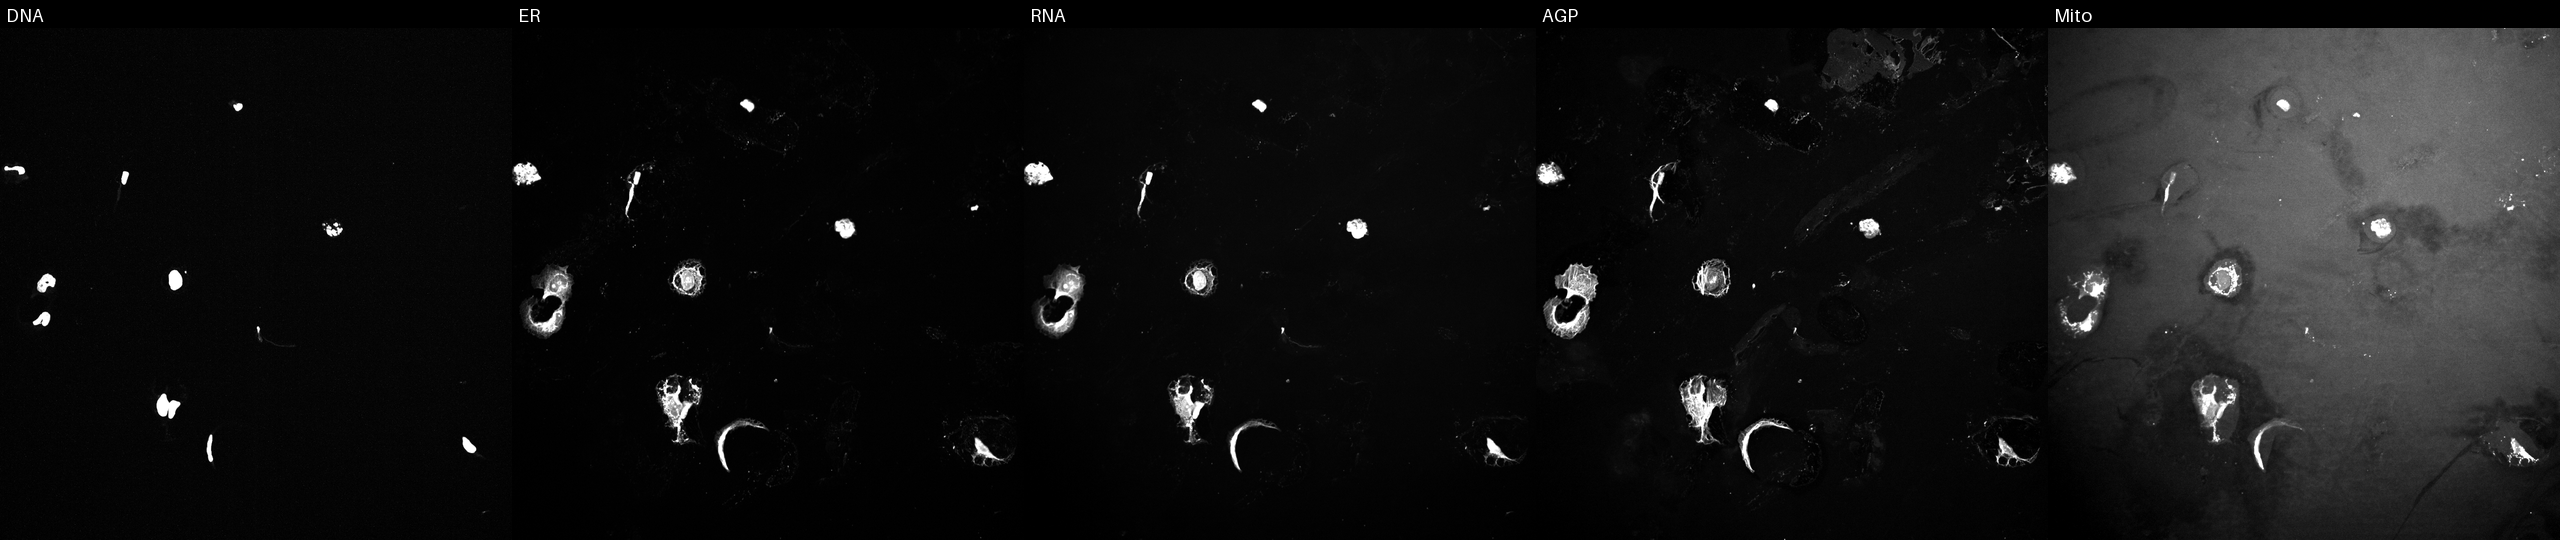
U2OS cells, Cell Painting assay, perturbed with a small-molecule compound. From left to right: DNA, ER, RNA, AGP, and Mito. Each panel is percentile-stretched 16-bit fluorescence.